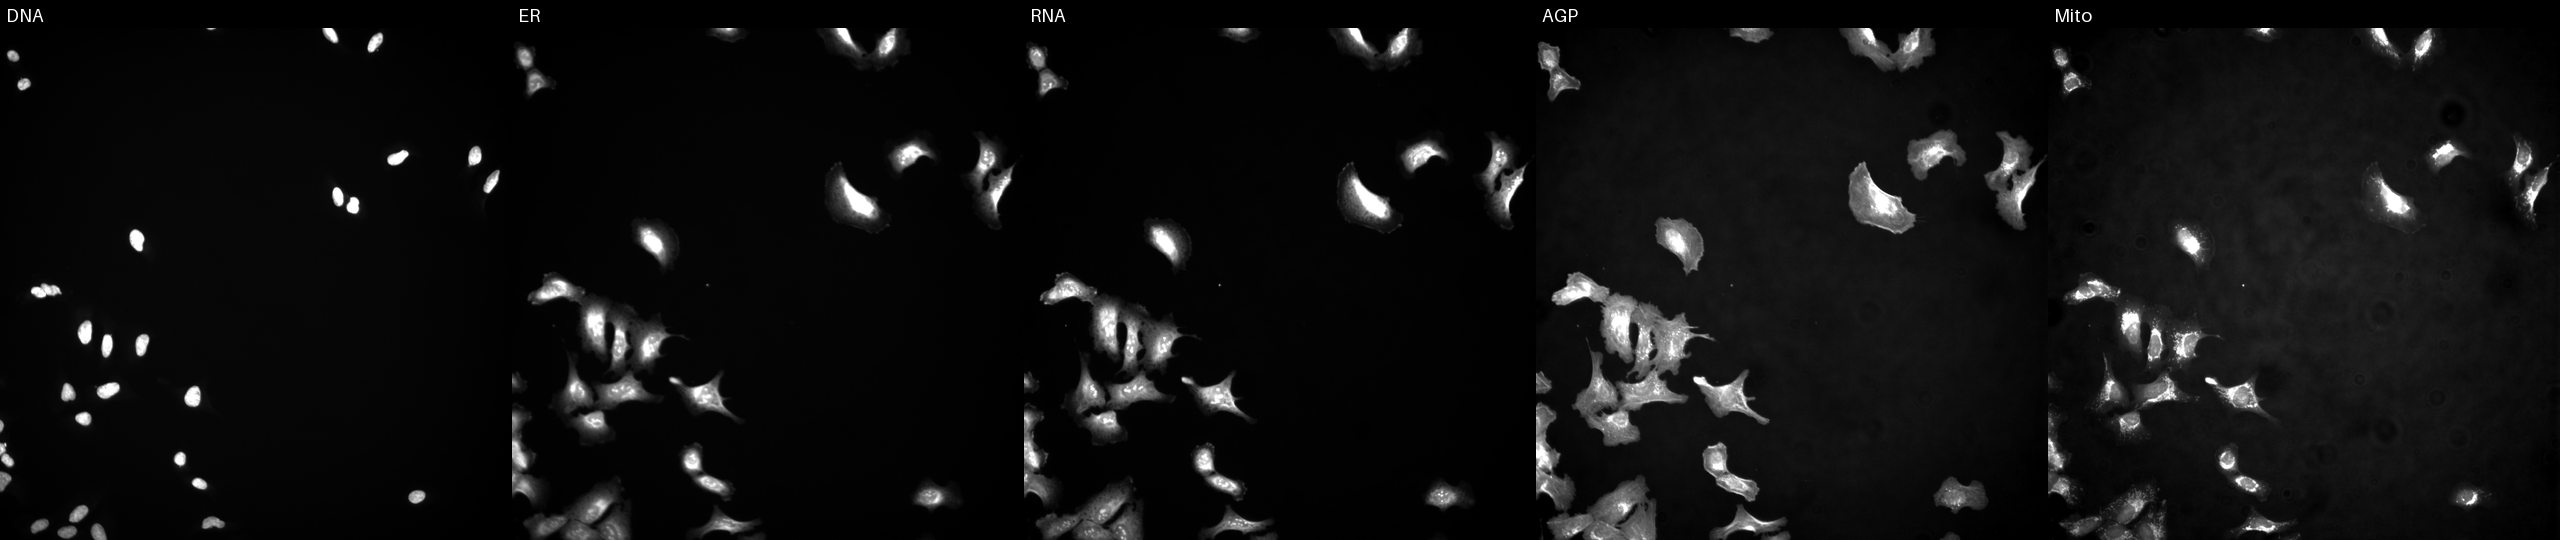
High-content fluorescence microscopy (Cell Painting). Cell line: U2OS. Perturbation: with TAOK3 overexpressed (ORF). Panels show, left to right, Hoechst 33342, concanavalin A, SYTO 14, phalloidin and WGA, MitoTracker.